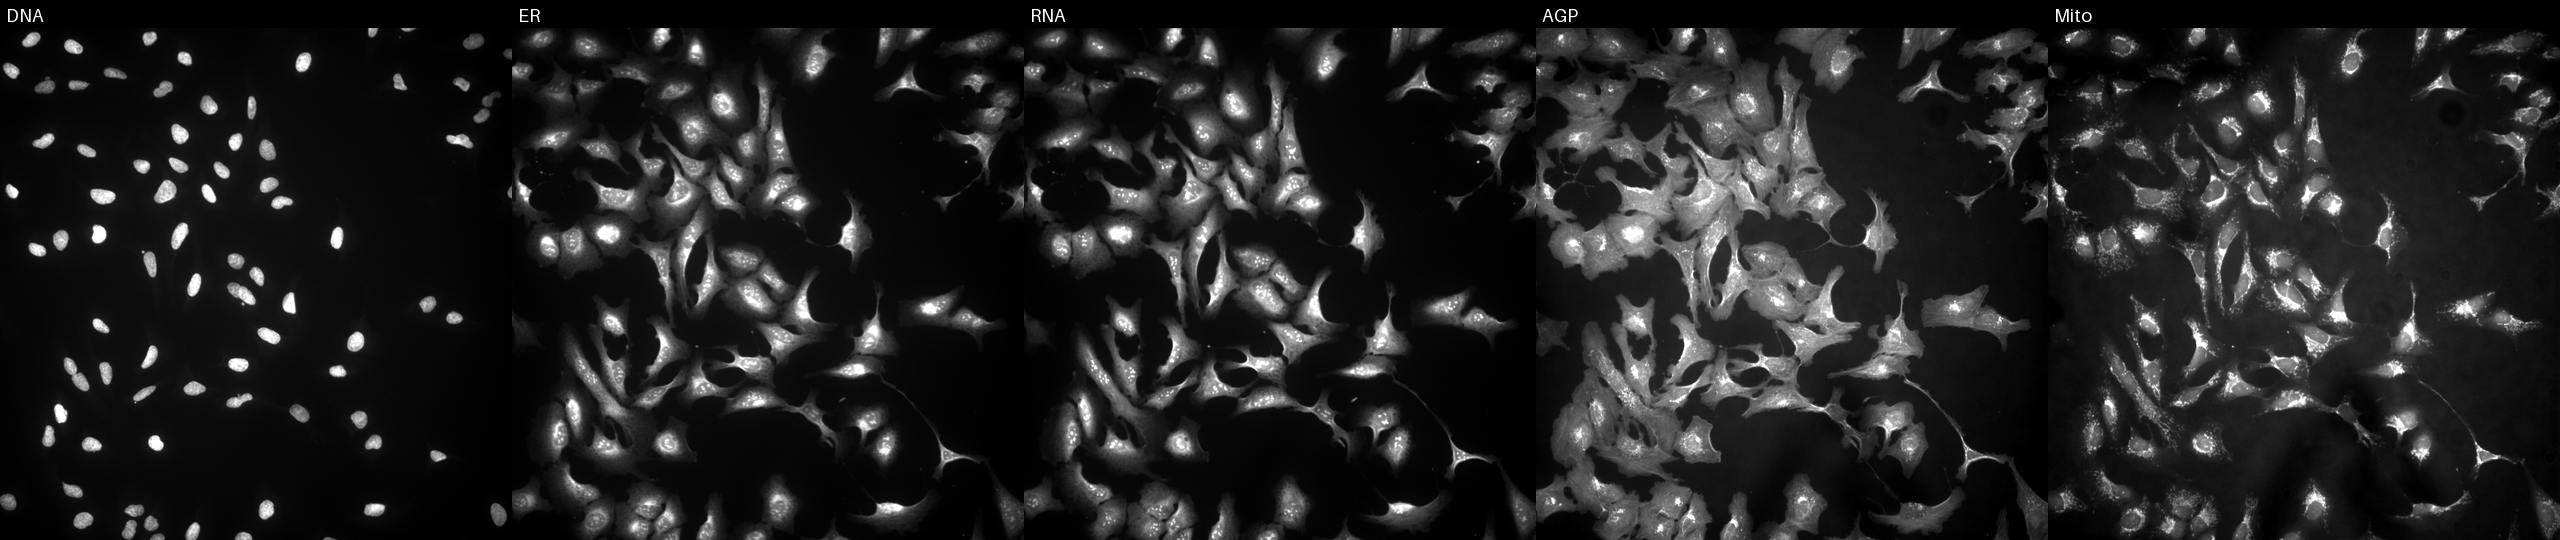
The five panels, left to right, show Hoechst 33342, concanavalin A, SYTO 14, phalloidin and WGA, MitoTracker. U2OS osteosarcoma cells with WARS1 overexpressed (ORF) (JUMP id JCP2022_901653). Cell Painting assay, JUMP-CP dataset. Source 4, plate BR00123506, well L09.